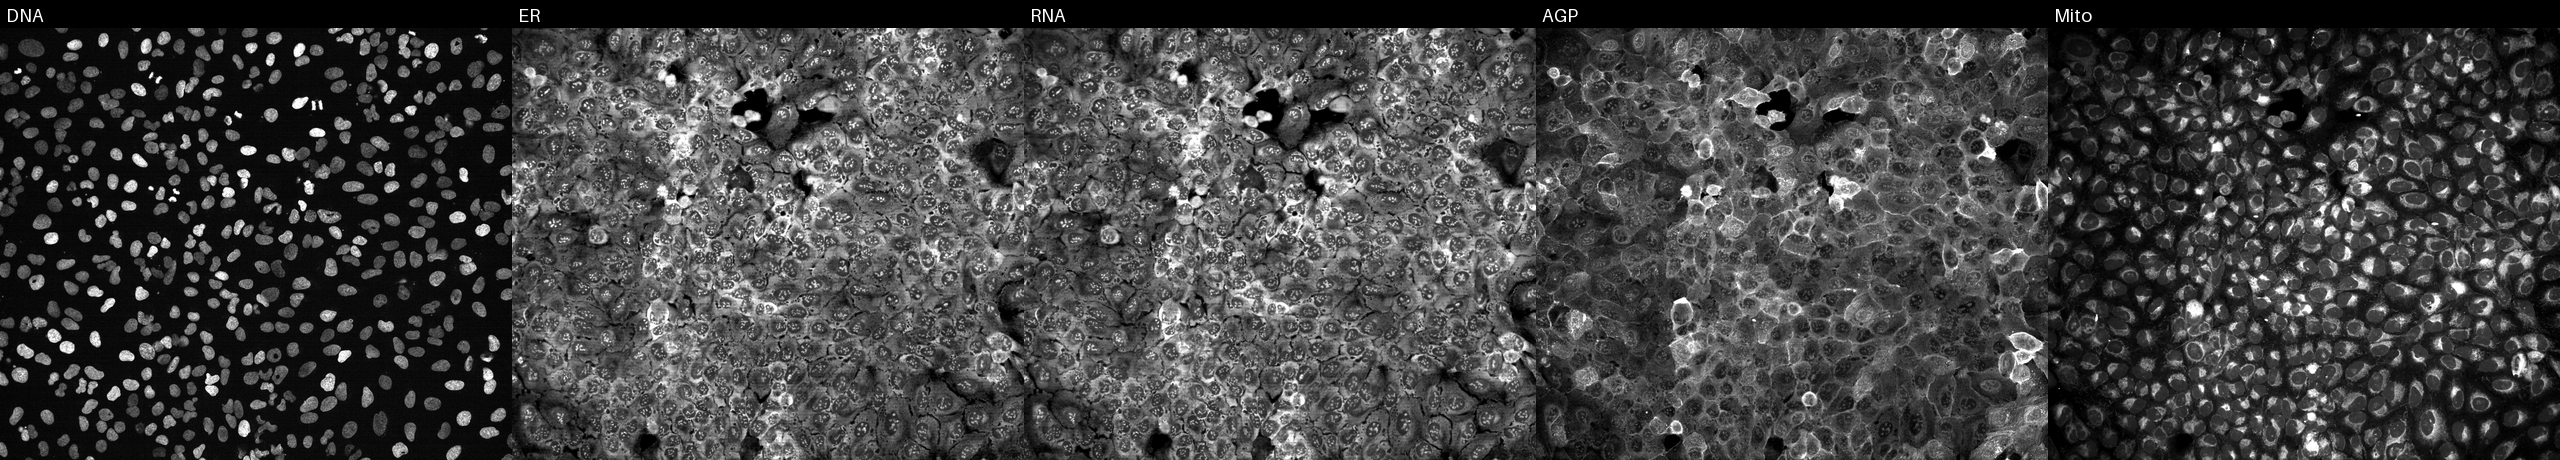
U2OS cells, Cell Painting assay, following CRISPR knockout of PRODH2 (JUMP id JCP2022_805555). The five panels, left to right, show DNA, ER, RNA, AGP, and Mito. Each panel is percentile-stretched 16-bit fluorescence.